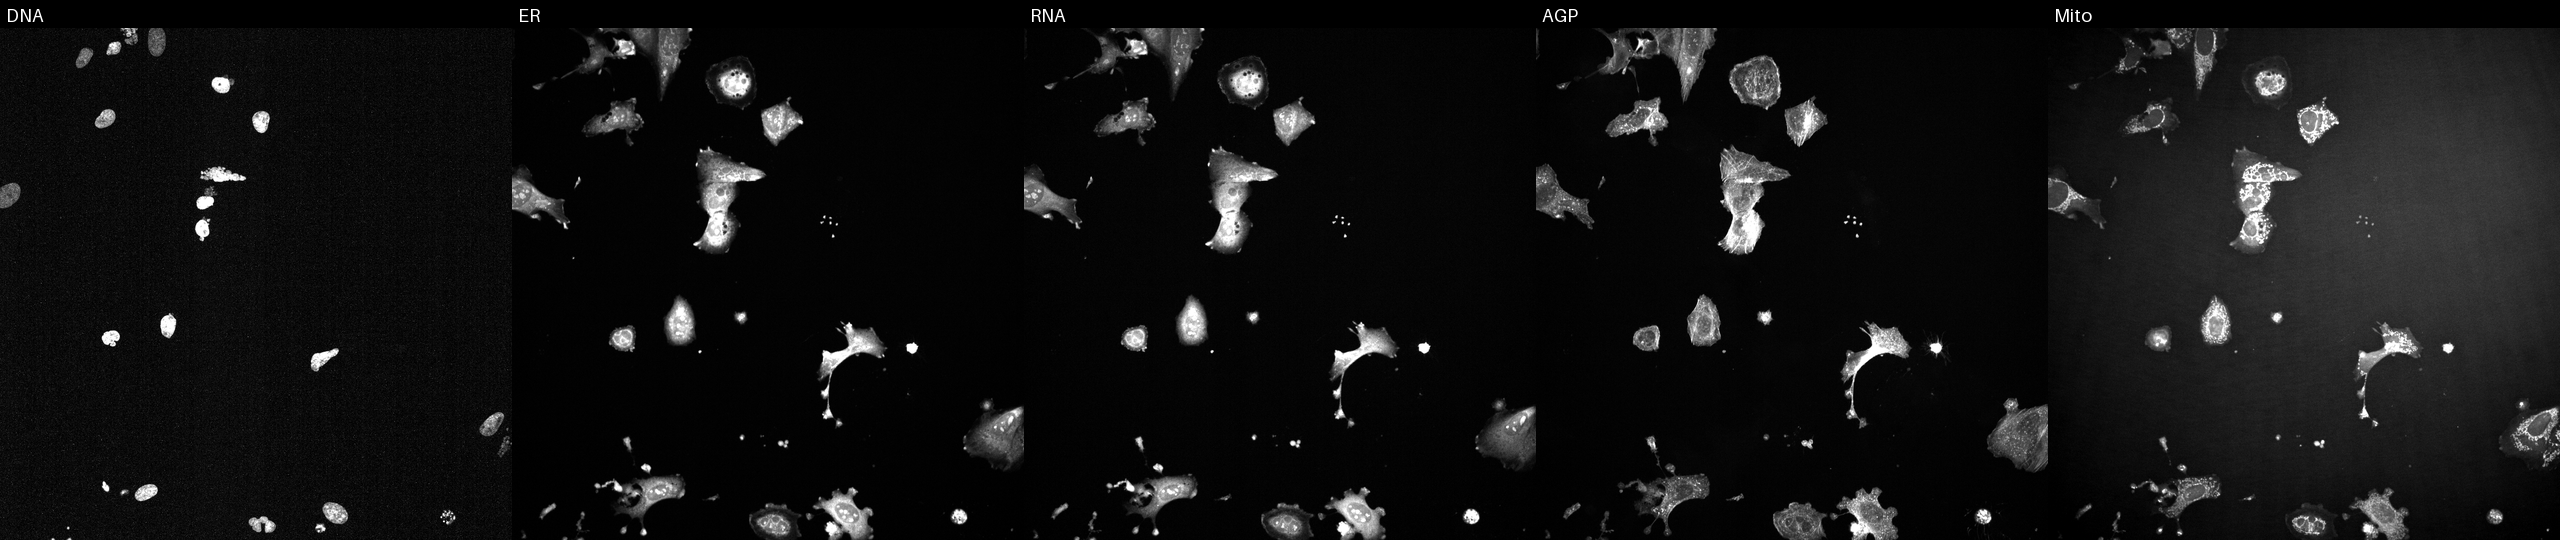
JUMP Cell Painting — TARGET2 plate. U2OS cells treated with a small-molecule compound (InChIKey MTJHLONVHHPNSI-UHFFFAOYSA-N). Panels show, left to right, DNA, ER, RNA, AGP, and Mito.